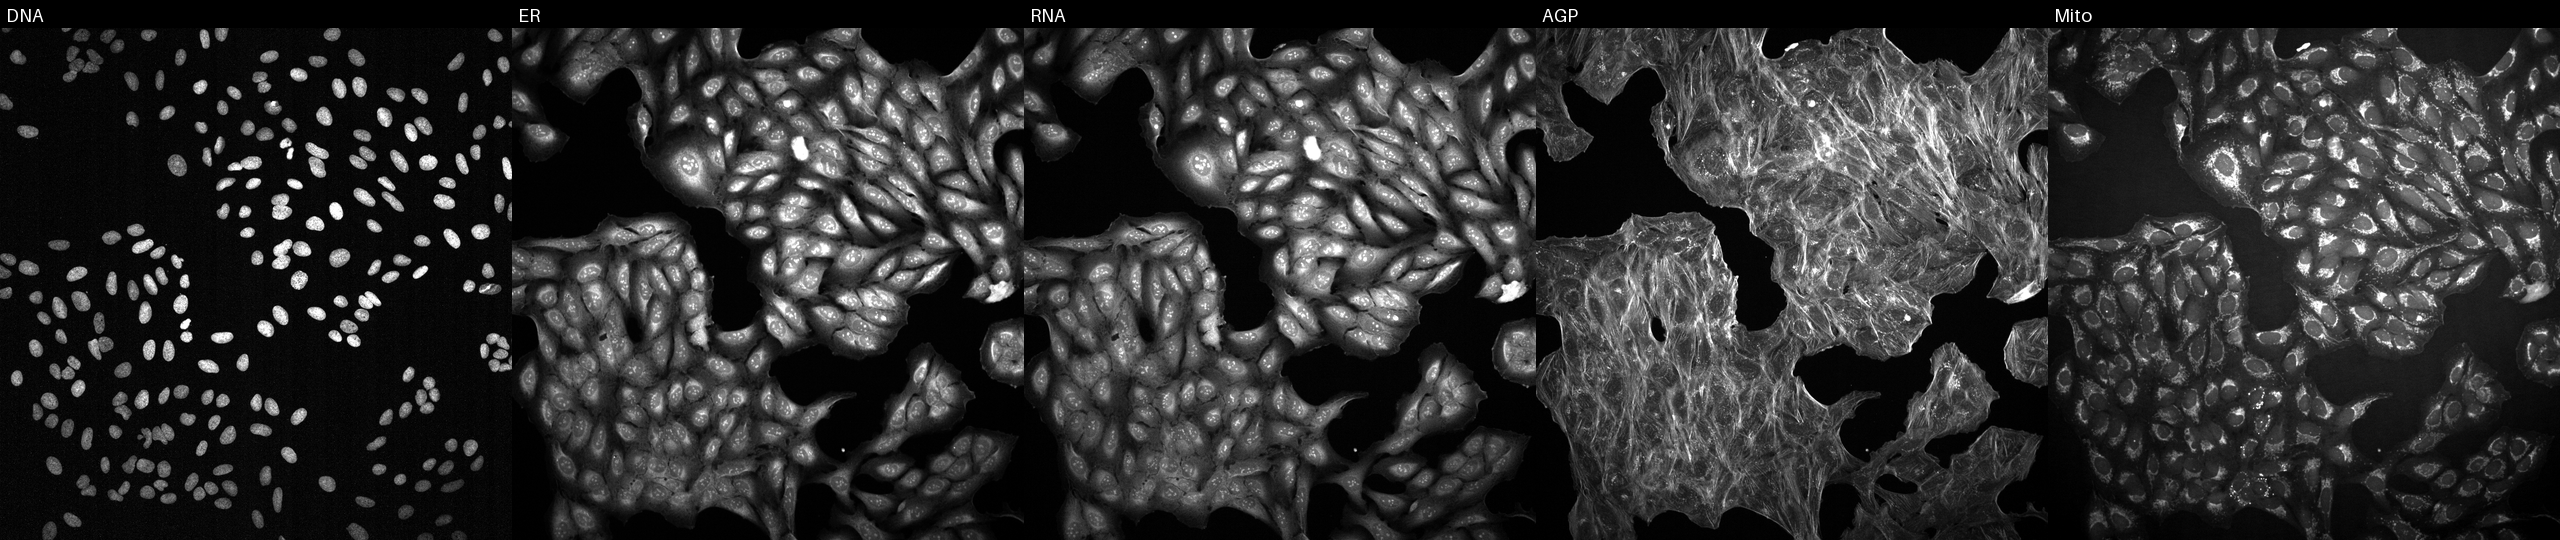
High-content fluorescence microscopy (Cell Painting). Cell line: U2OS. Perturbation: perturbed with a small-molecule compound (InChIKey NITYDPDXAAFEIT-UHFFFAOYSA-N). Panels show, left to right, Hoechst 33342, concanavalin A, SYTO 14, phalloidin and WGA, MitoTracker.